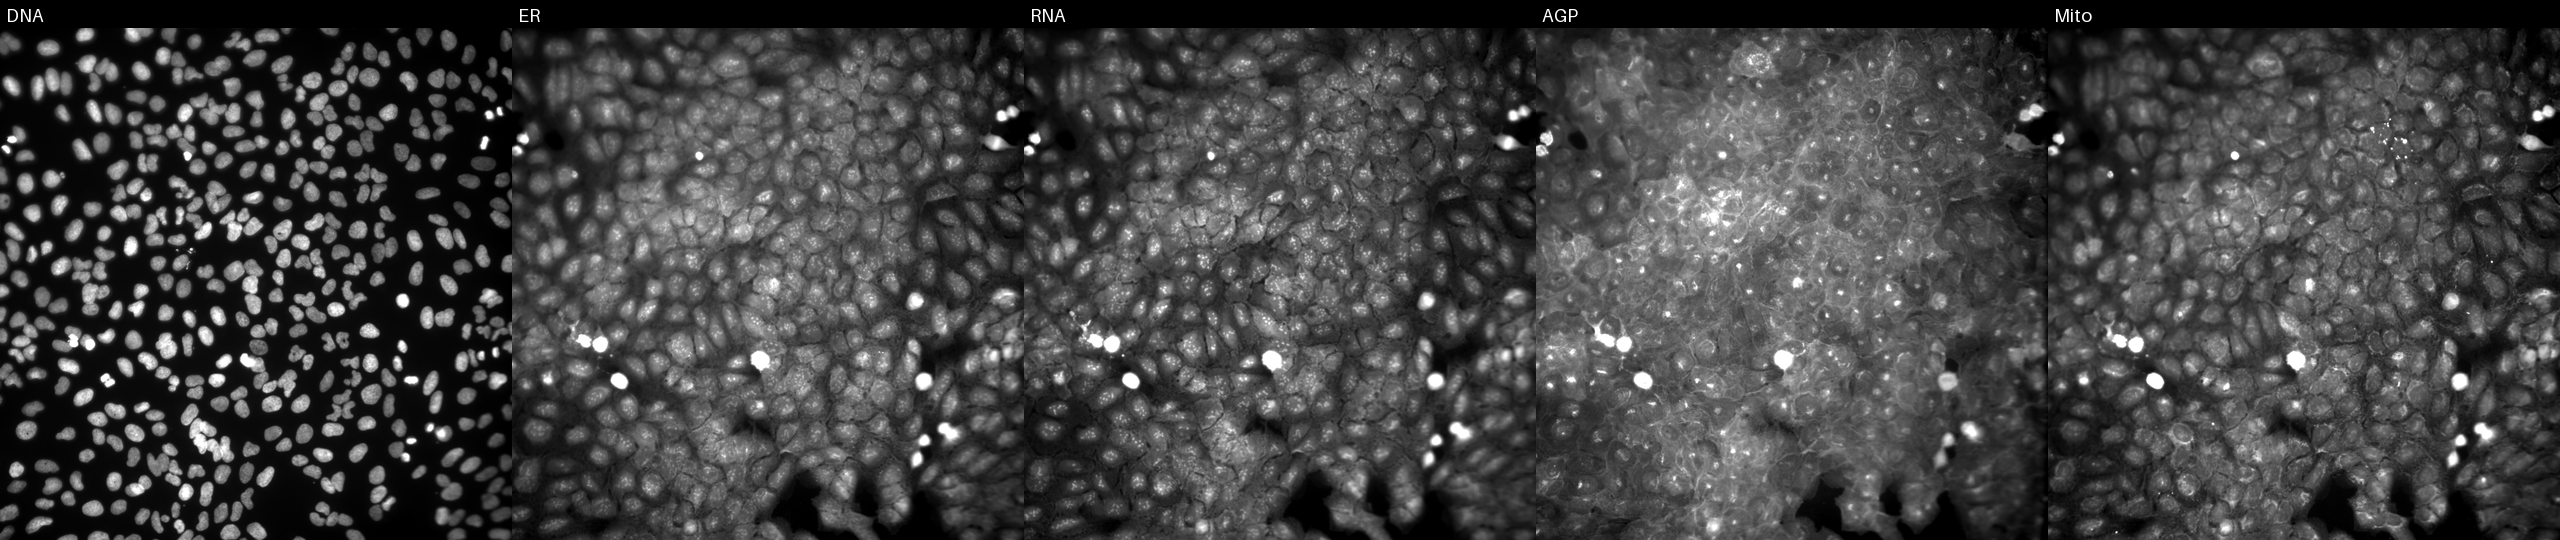
JUMP Cell Painting — COMPOUND plate. U2OS cells exposed to a small-molecule compound (InChIKey GORUZCVPPYPLIX-UHFFFAOYSA-N) (JUMP id JCP2022_026825). From left to right: Hoechst 33342, concanavalin A, SYTO 14, phalloidin and WGA, MitoTracker. Source 9, plate GR00003382, well AC46.